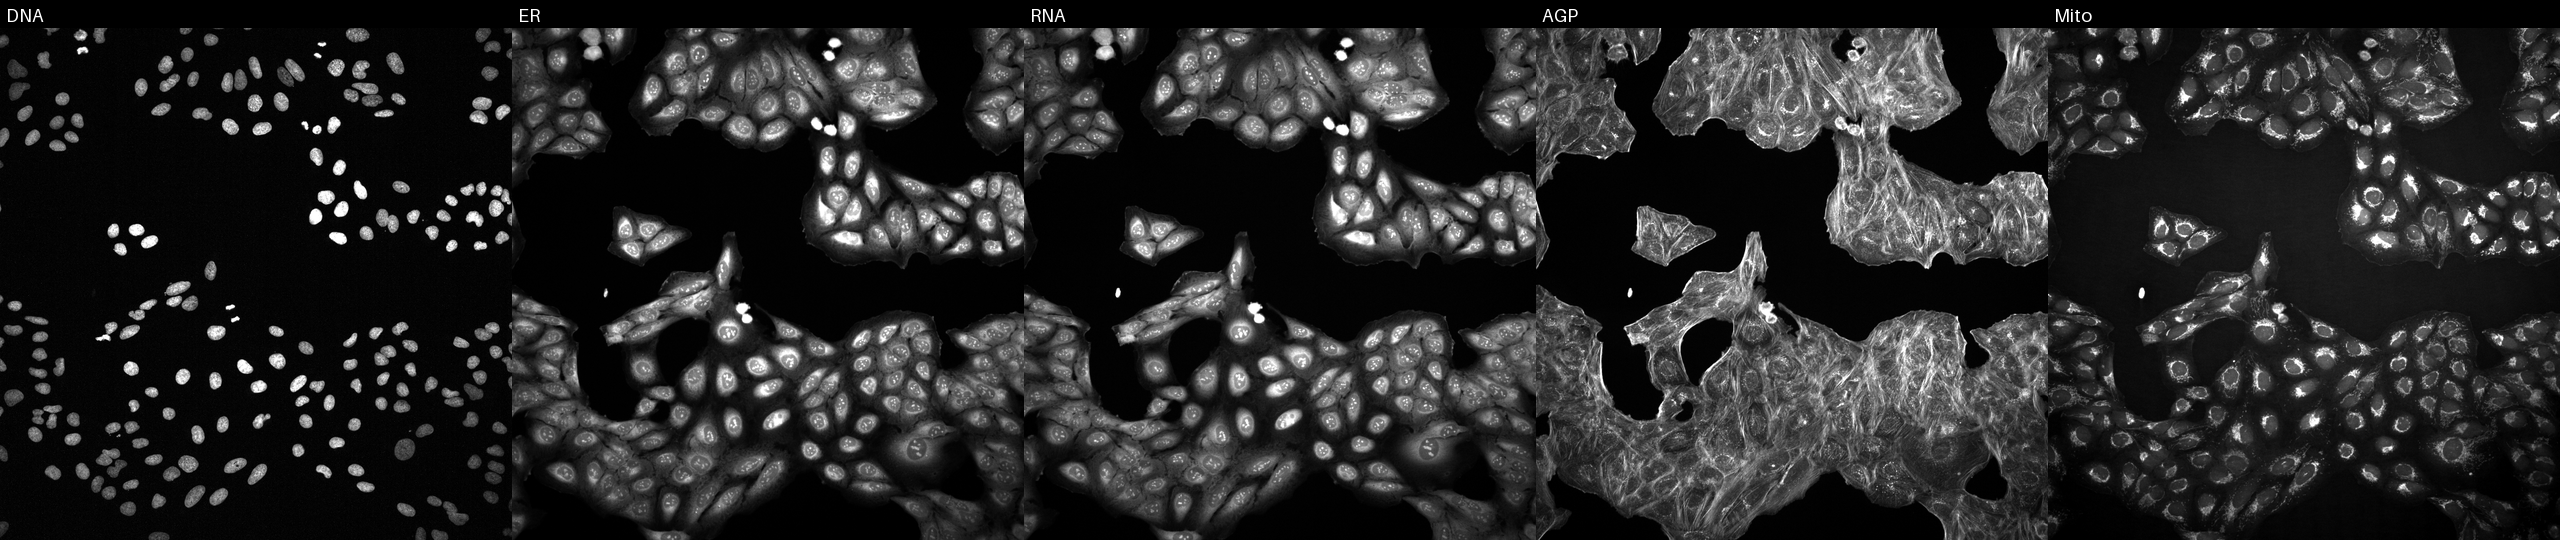
Five-channel Cell Painting image of U2OS cells with an unidentified perturbation (not annotated in JUMP metadata). Panels show, left to right, Hoechst 33342, concanavalin A, SYTO 14, phalloidin and WGA, MitoTracker.